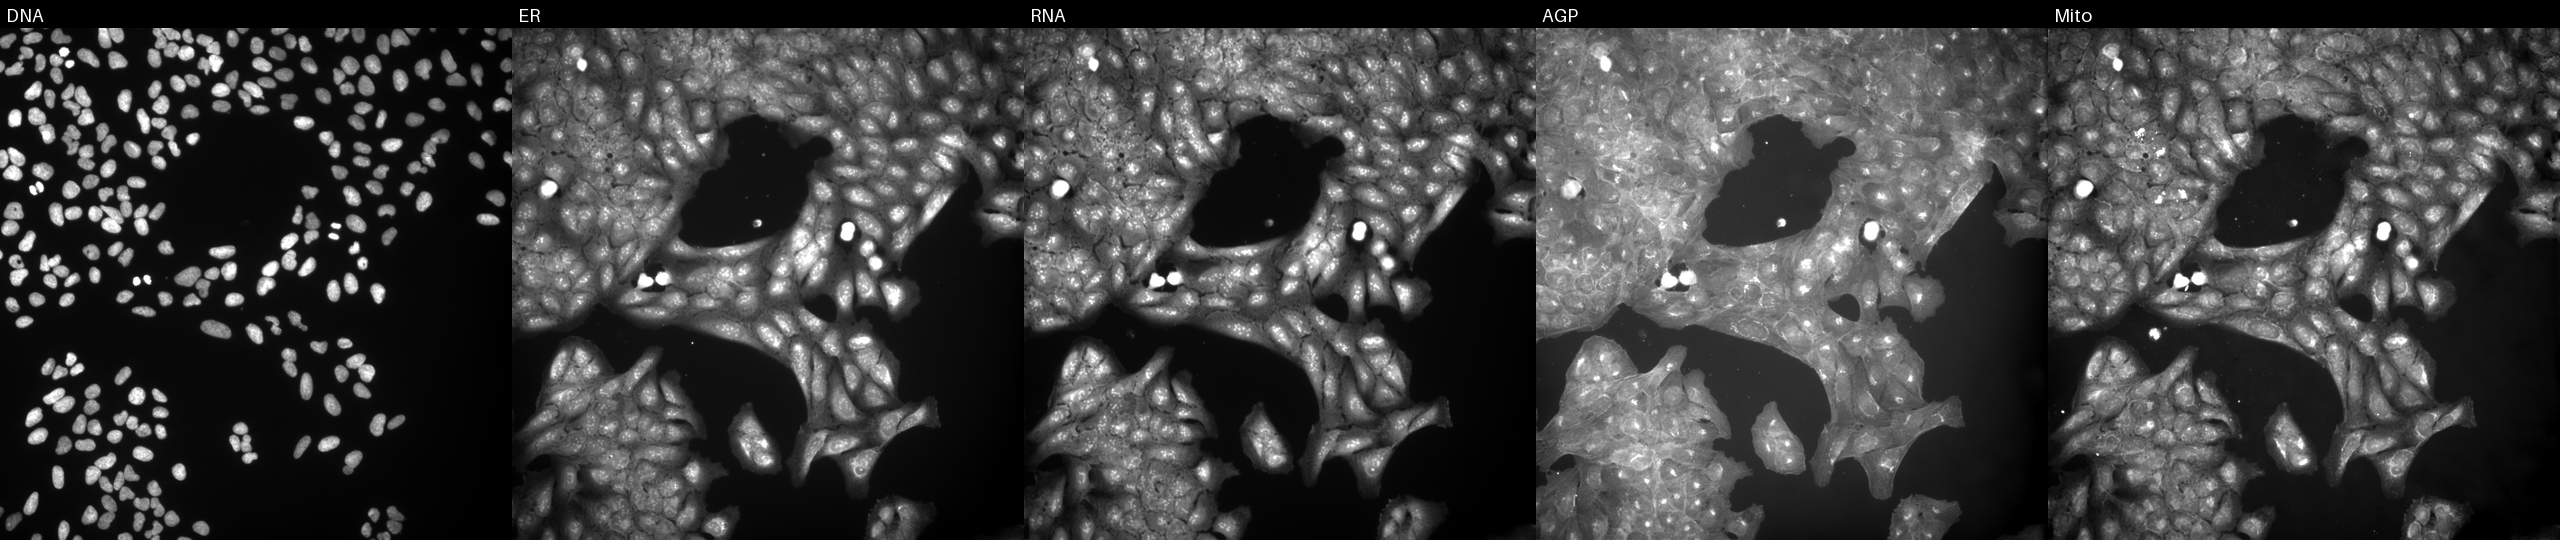
U2OS cells, Cell Painting assay, treated with a small-molecule compound (InChIKey CXZVVLBNAWTVQU-UHFFFAOYSA-N) [SMILES: O=C(CSCC(=O)c1ccccc1)Nc1ccccc1Cl]. Channels (left→right): DNA (nuclei); ER (endoplasmic reticulum); RNA (nucleoli and cytoplasmic RNA); AGP (actin cytoskeleton, Golgi, and plasma membrane); Mito (mitochondria). Each panel is percentile-stretched 16-bit fluorescence.